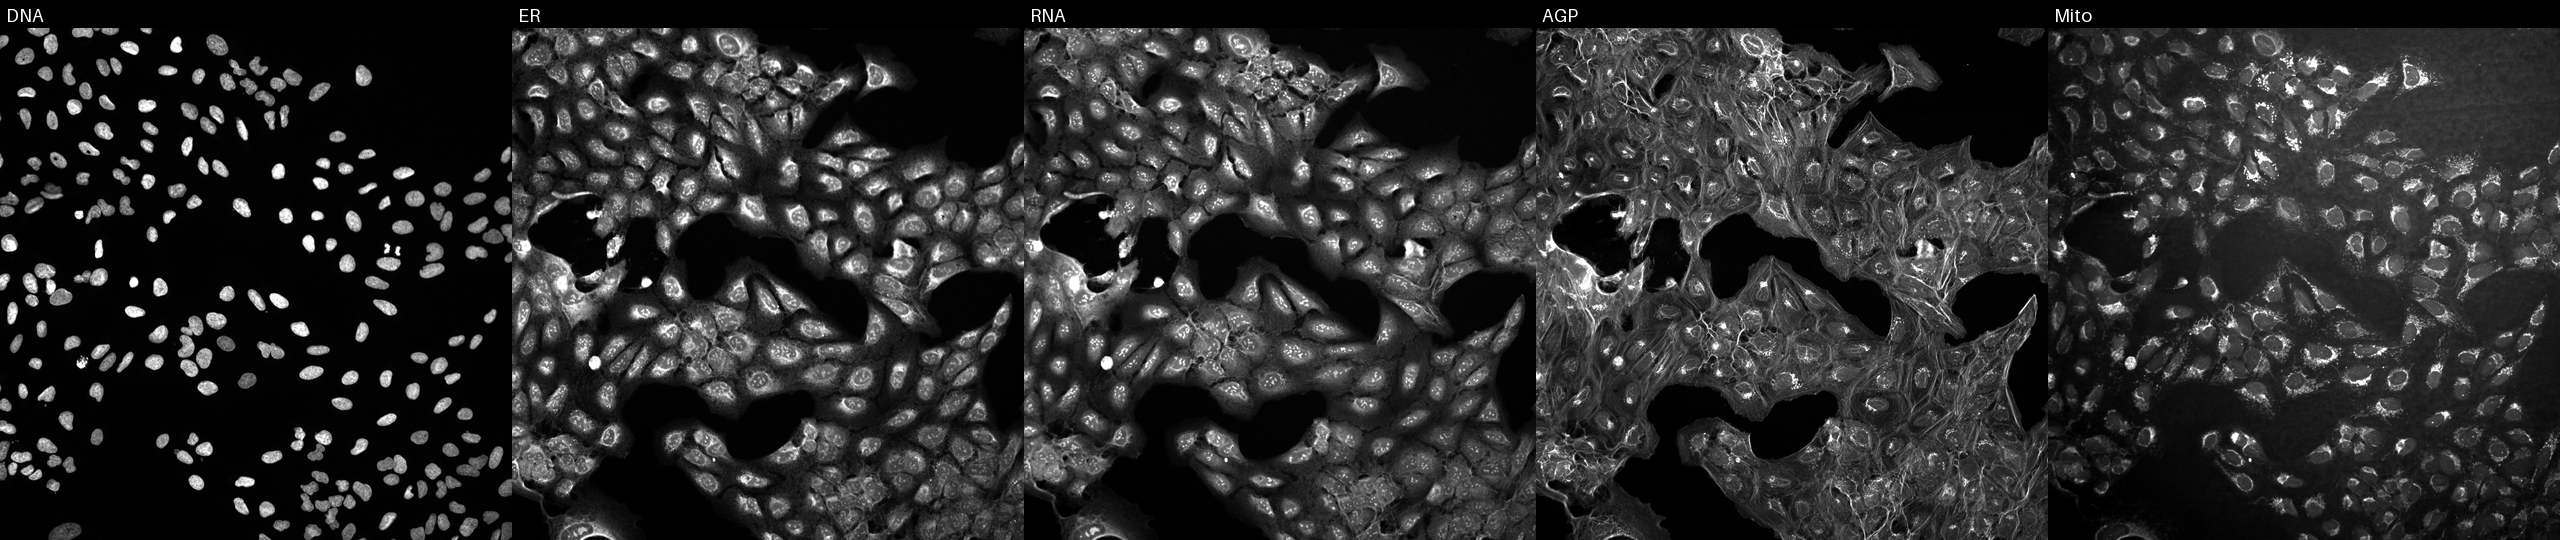
This image strip shows the five Cell Painting channels for a single field of U2OS cells untreated (empty-well control). The five panels, left to right, show DNA, ER, RNA, AGP, and Mito.